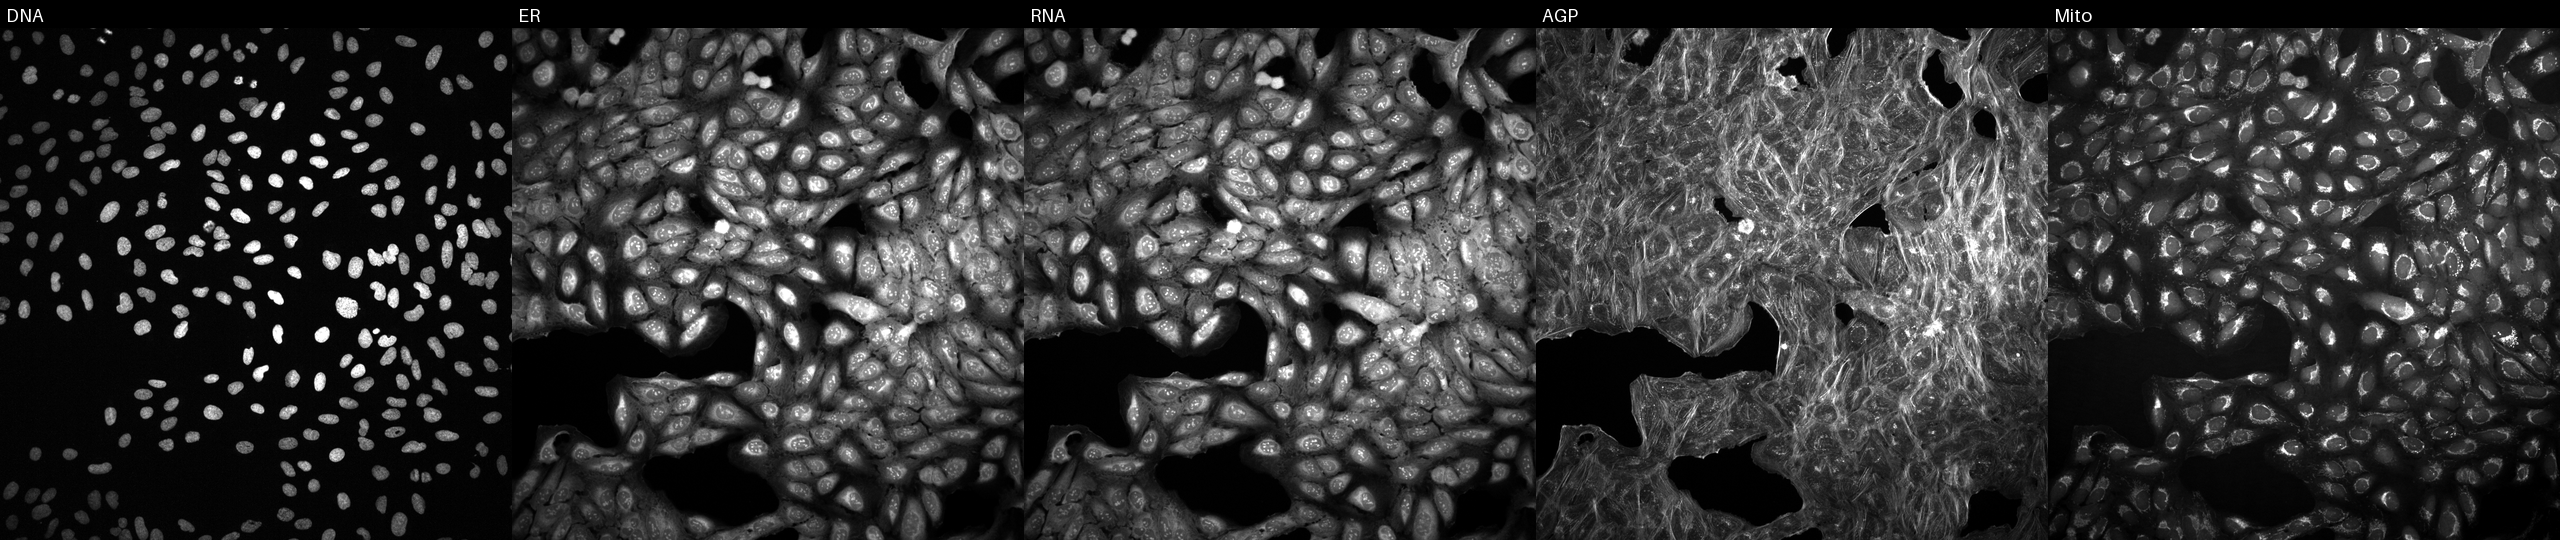
High-content fluorescence microscopy (Cell Painting). Cell line: U2OS. Perturbation: treated with DMSO vehicle only (negative control). Panels show, left to right, DNA (nuclei); ER (endoplasmic reticulum); RNA (nucleoli and cytoplasmic RNA); AGP (actin cytoskeleton, Golgi, and plasma membrane); Mito (mitochondria).